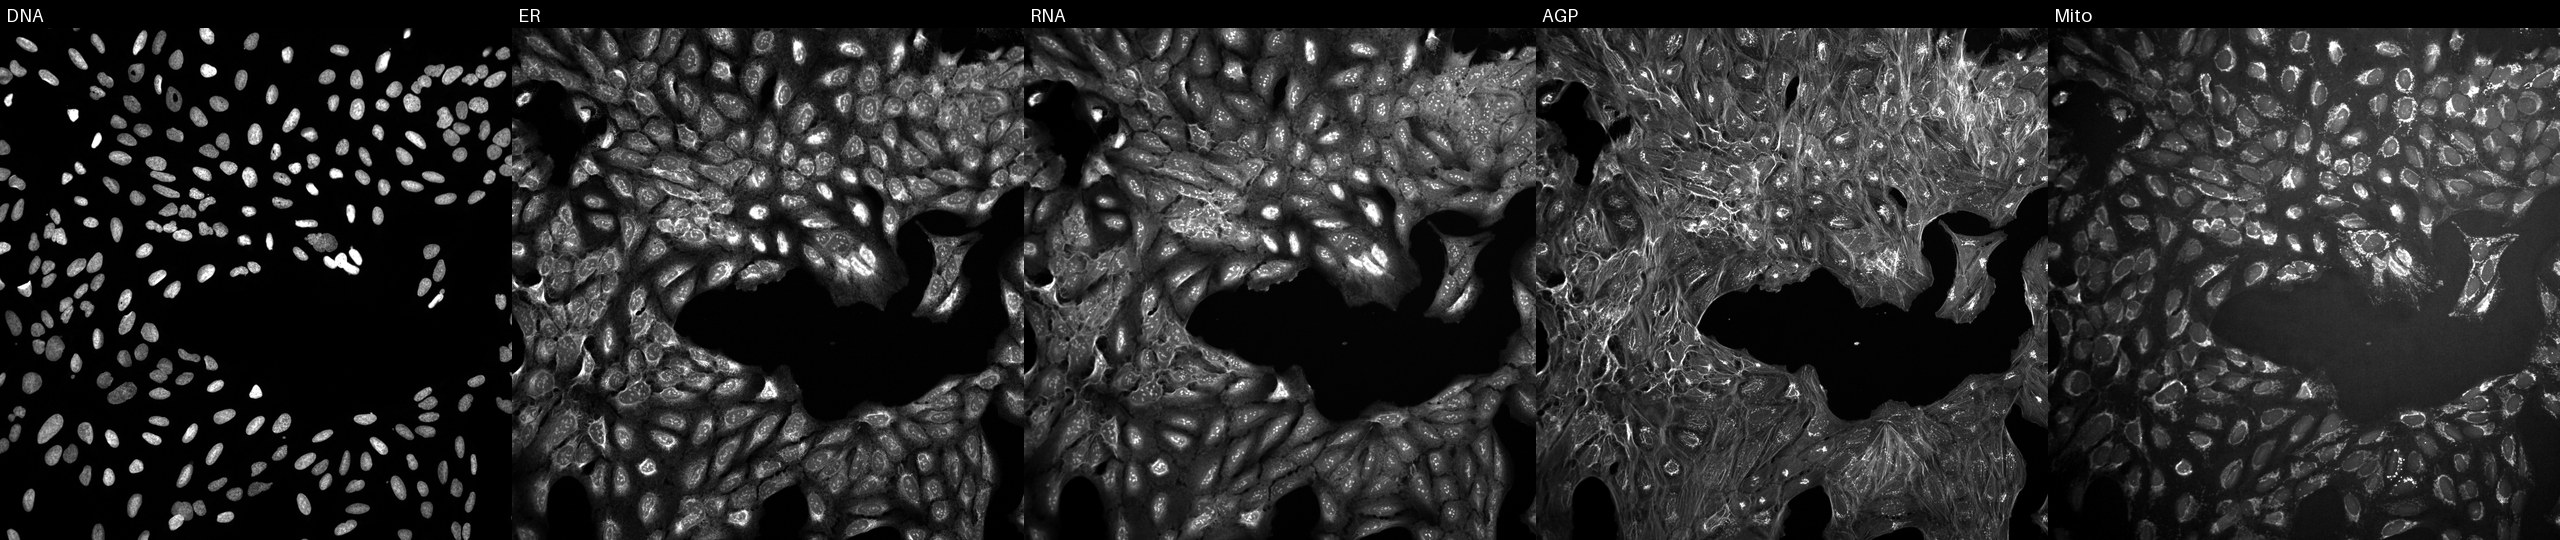
JUMP Cell Painting — COMPOUND plate. U2OS cells treated with dexamethasone (positive-control compound) (JUMP id JCP2022_025848). Channels (left→right): DNA, ER, RNA, AGP, and Mito.